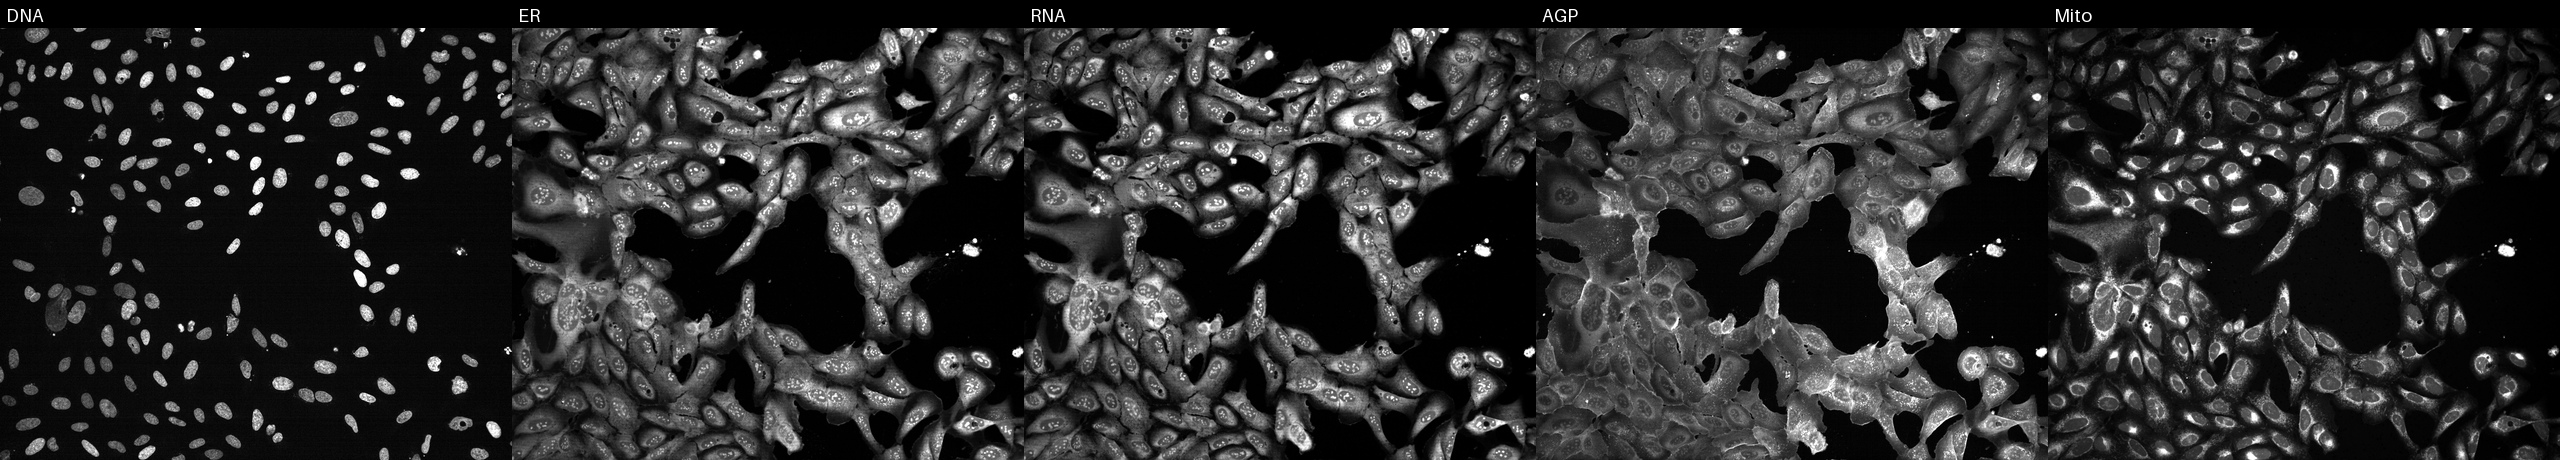
JUMP Cell Painting — CRISPR plate. U2OS cells CRISPR-edited to disrupt NLGN4X (JUMP id JCP2022_804594). From left to right: DNA, ER, RNA, AGP, and Mito. Source 13, plate CP-CC9-R6-19, well E06.